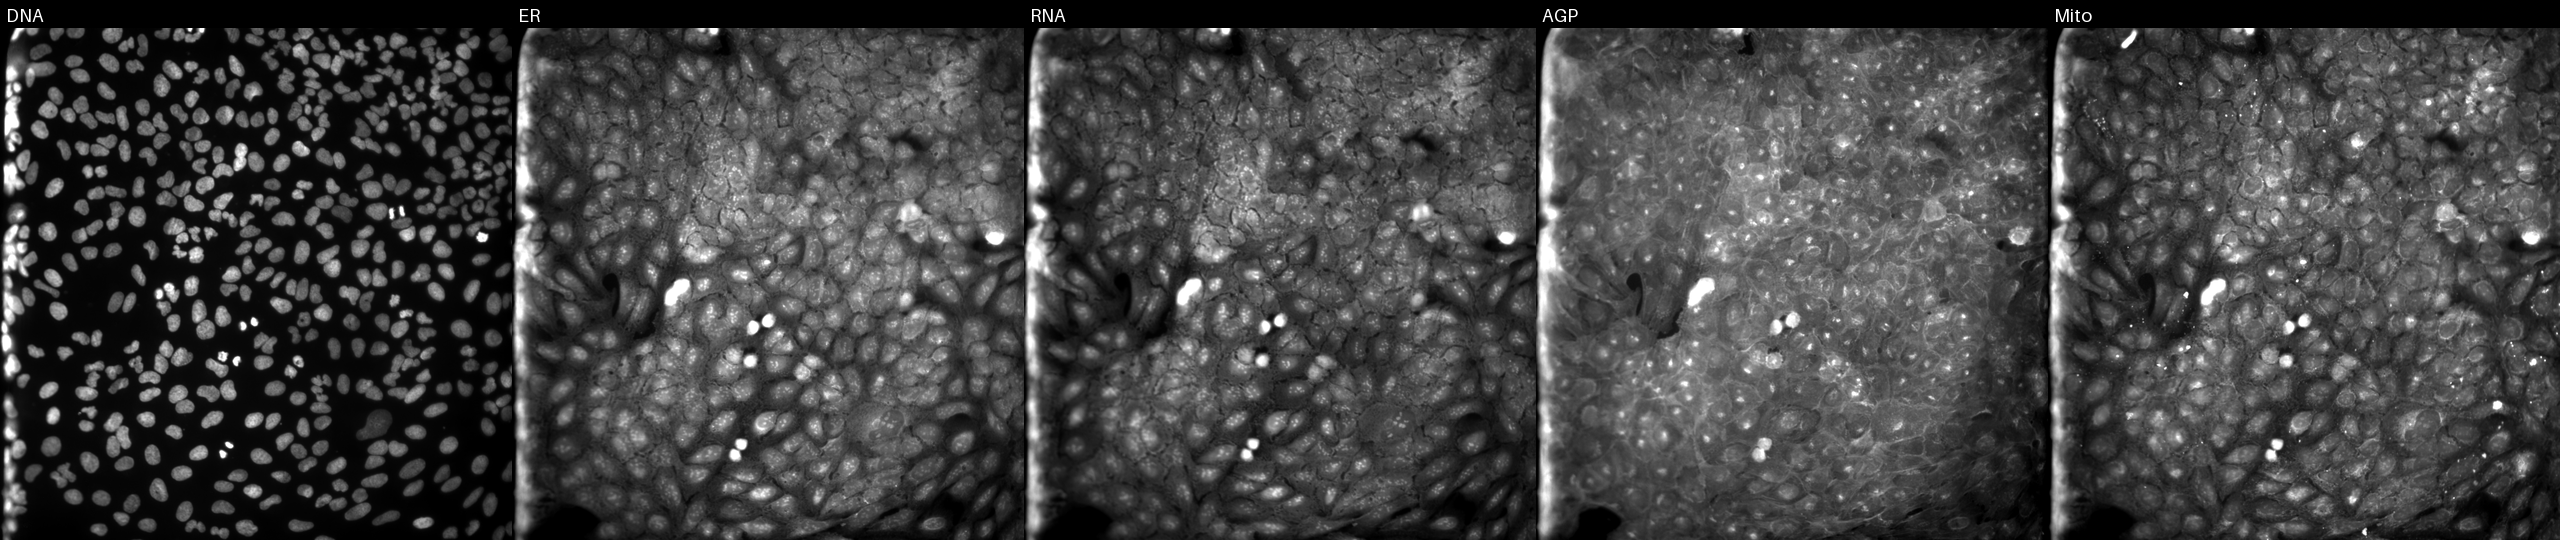
High-content fluorescence microscopy (Cell Painting). Cell line: U2OS. Perturbation: exposed to DMSO alone as a negative control (JUMP id JCP2022_033924). Panels show, left to right, Hoechst 33342, concanavalin A, SYTO 14, phalloidin and WGA, MitoTracker.